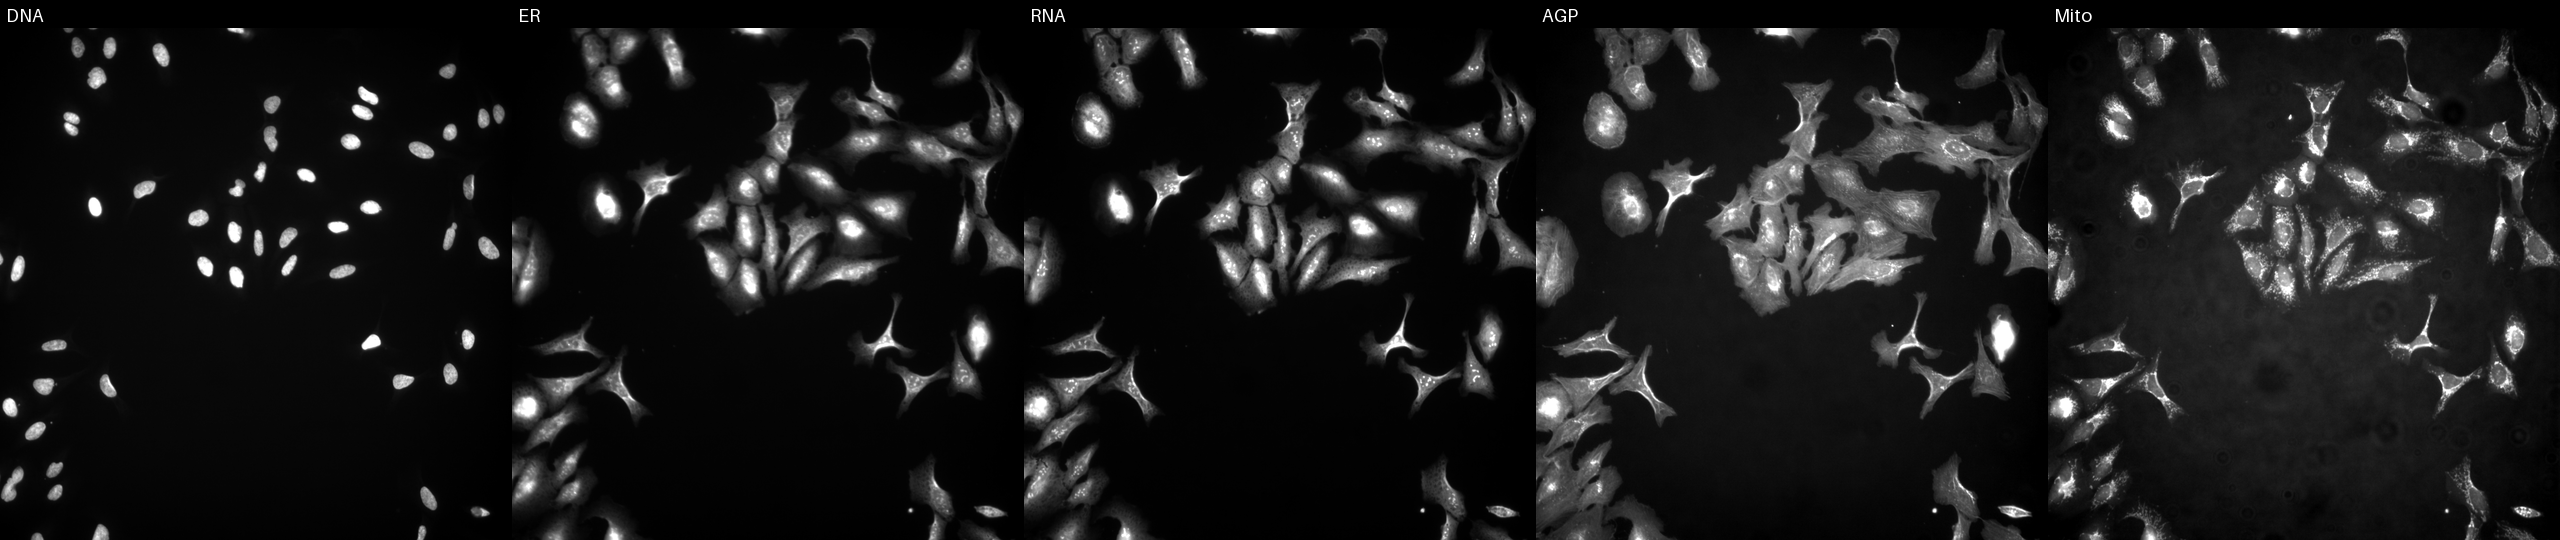
U2OS cells, Cell Painting assay, transduced with an ORF construct for SHISA2. From left to right: DNA (nuclei); ER (endoplasmic reticulum); RNA (nucleoli and cytoplasmic RNA); AGP (actin cytoskeleton, Golgi, and plasma membrane); Mito (mitochondria). Each panel is percentile-stretched 16-bit fluorescence.